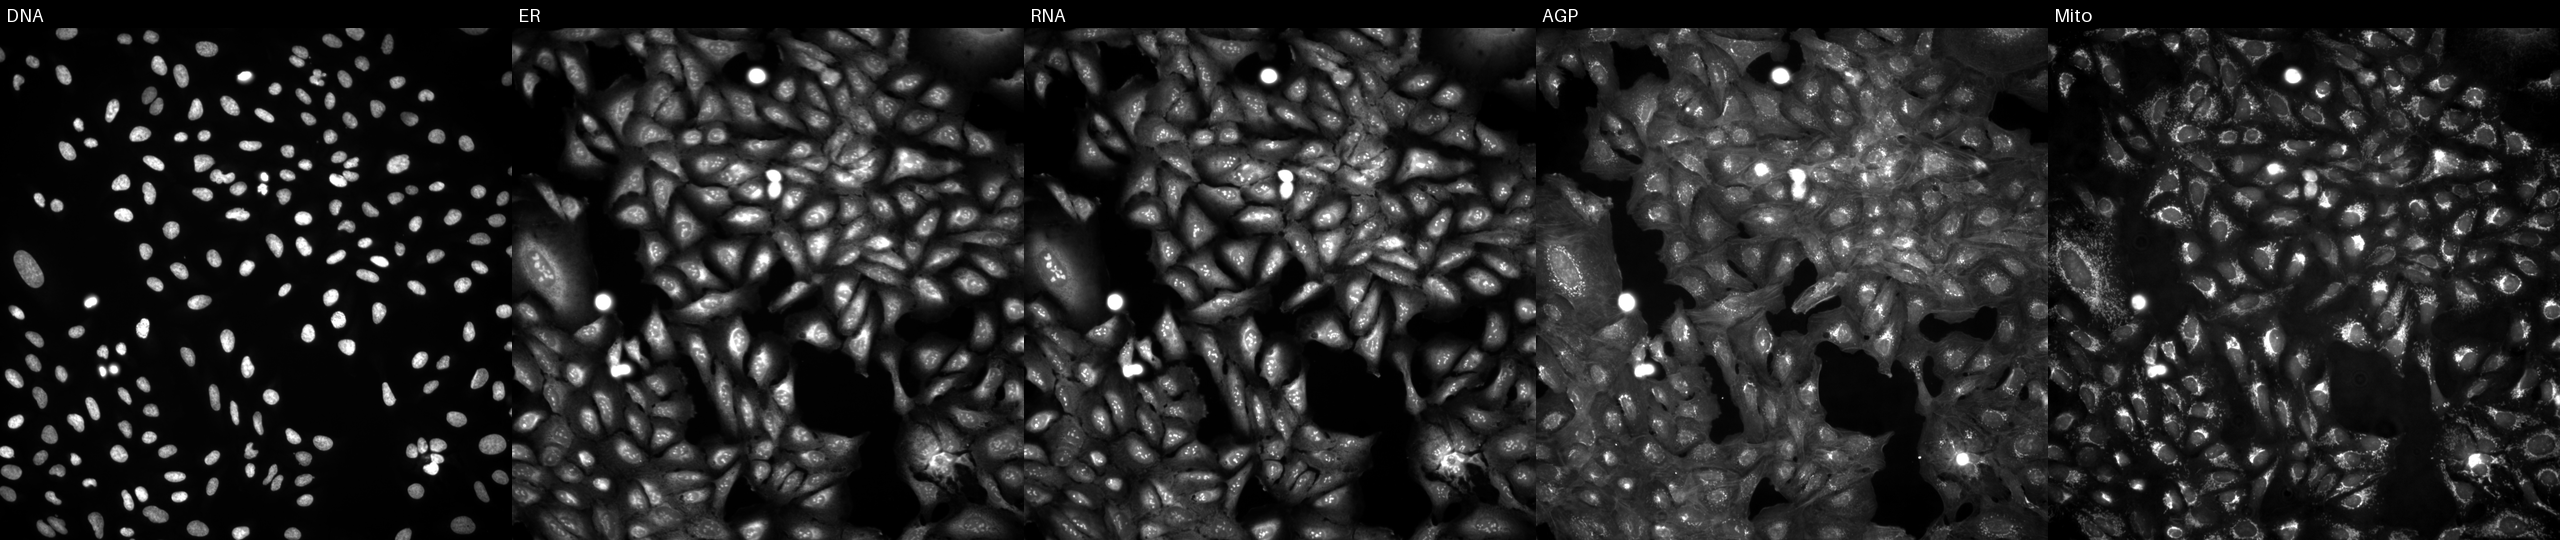
Five-channel Cell Painting image of U2OS cells in an empty control well (no perturbation) (JUMP id JCP2022_999999). From left to right: Hoechst 33342, concanavalin A, SYTO 14, phalloidin and WGA, MitoTracker. Source 4, plate BR00124793, well G09.